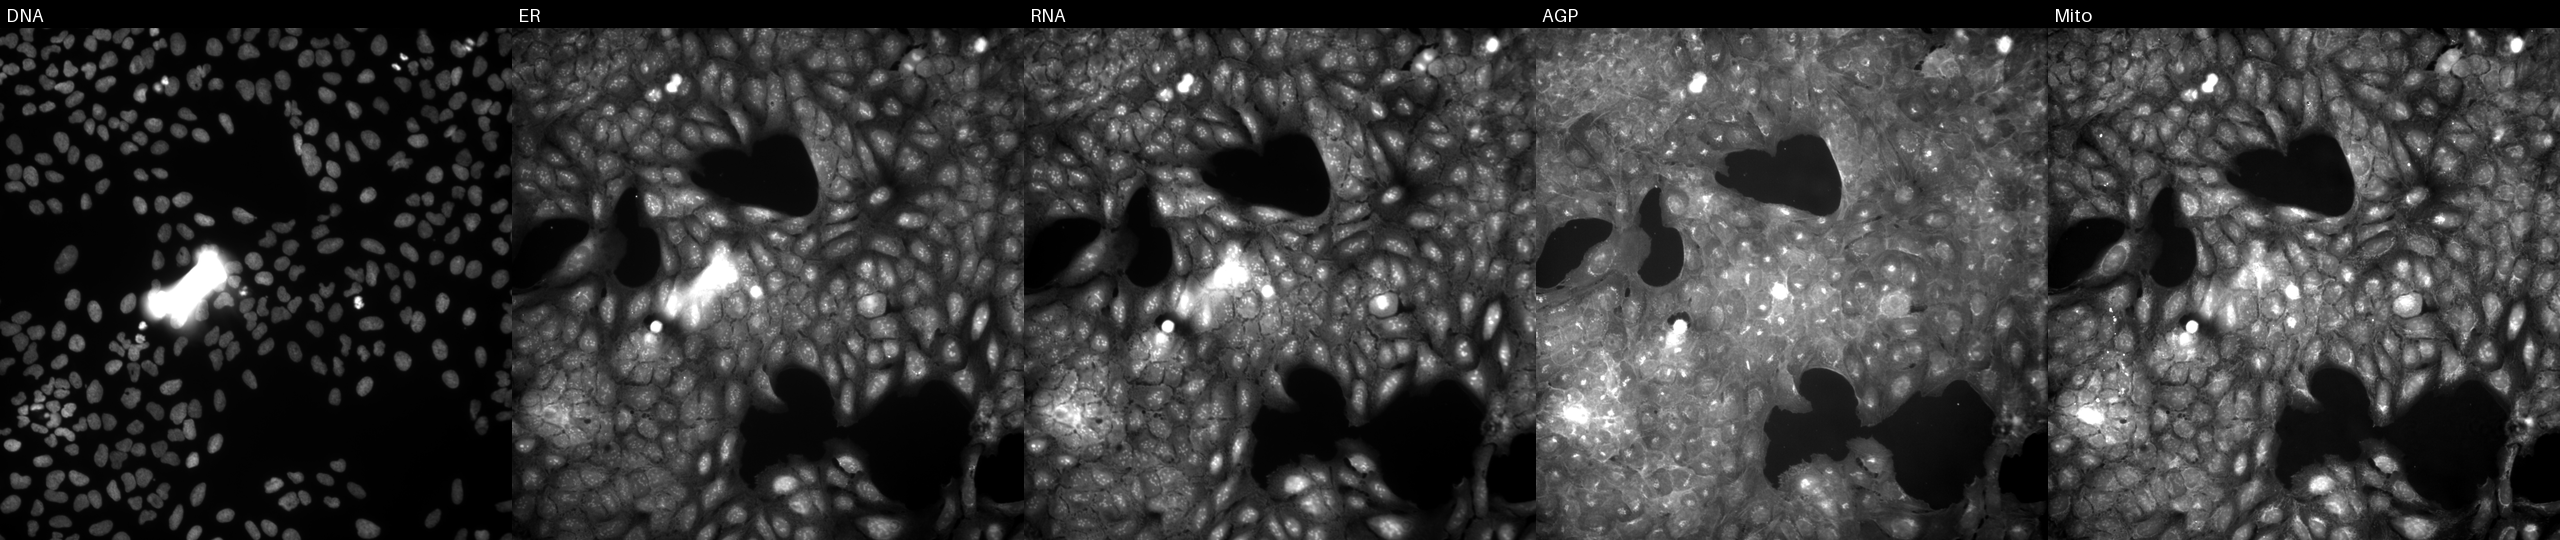
High-content fluorescence microscopy (Cell Painting). Cell line: U2OS. Perturbation: treated with a small-molecule compound (InChIKey GIUBEYLVDYFXRC-UHFFFAOYSA-N) [SMILES: Cc1ccc(OCC(=O)Nc2ccc(S(=O)(=O)N=c3o[nH]c(C)c3C)cc2)cc1]. Panels show, left to right, Hoechst 33342, concanavalin A, SYTO 14, phalloidin and WGA, MitoTracker. Source 9, plate GR00003382, well H35.